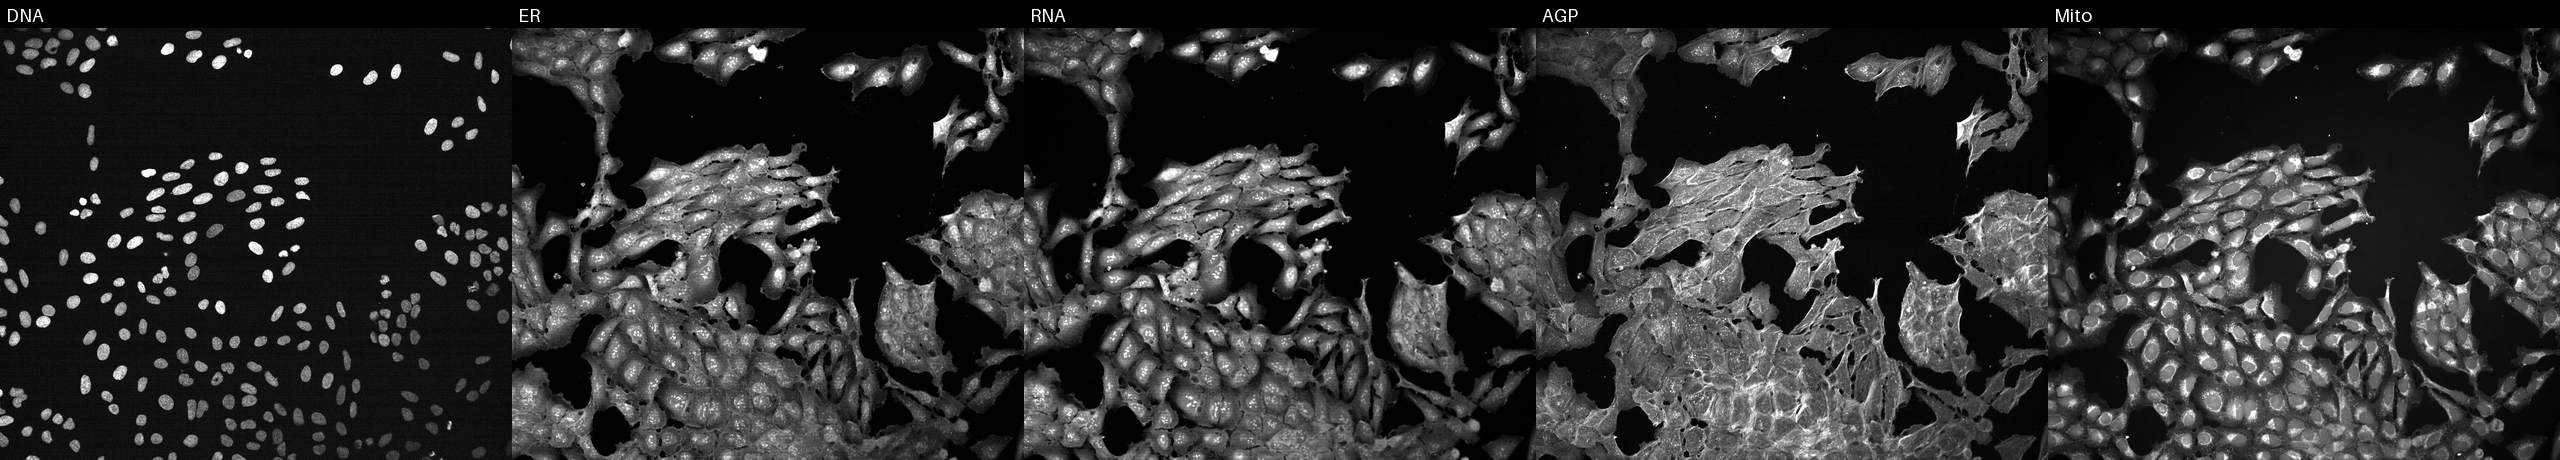
JUMP Cell Painting — TARGET2 plate. U2OS cells exposed to a small-molecule compound (InChIKey LXANPKRCLVQAOG-UHFFFAOYSA-N) (JUMP id JCP2022_052259). The five panels, left to right, show DNA (nuclei); ER (endoplasmic reticulum); RNA (nucleoli and cytoplasmic RNA); AGP (actin cytoskeleton, Golgi, and plasma membrane); Mito (mitochondria).